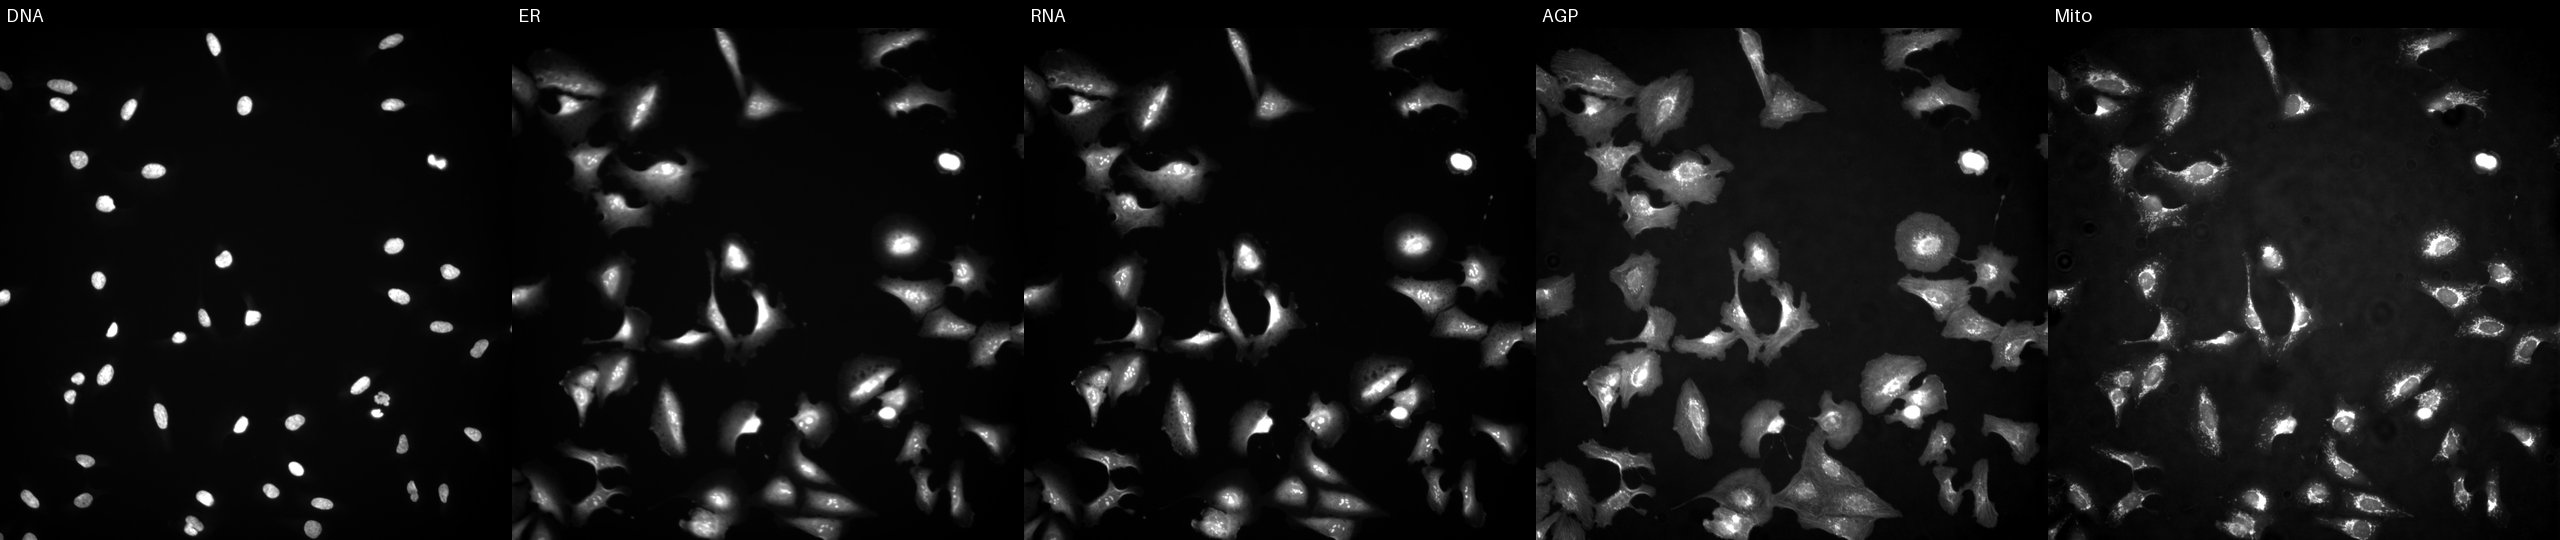
U2OS cells, Cell Painting assay, overexpressing ZNF816 via ORF transduction (JUMP id JCP2022_904494). Panels show, left to right, Hoechst 33342, concanavalin A, SYTO 14, phalloidin and WGA, MitoTracker. Each panel is percentile-stretched 16-bit fluorescence.